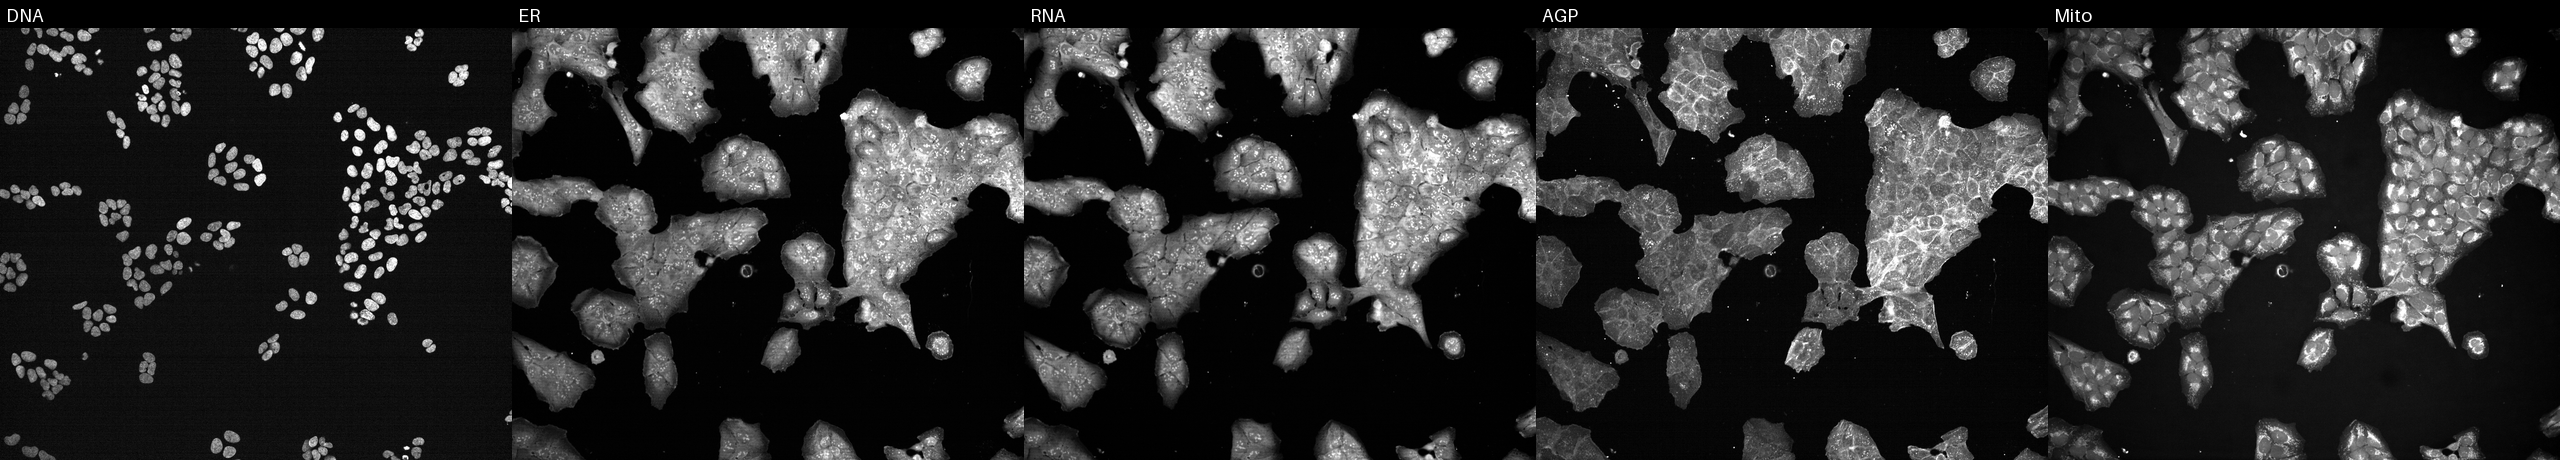
Panels show, left to right, Hoechst 33342, concanavalin A, SYTO 14, phalloidin and WGA, MitoTracker. U2OS osteosarcoma cells perturbed with a small-molecule compound [SMILES: CC(C)(C)n1nc(-c2ccc(Cl)cc2)c2c(=N)[nH]cnc21] (JUMP id JCP2022_067432). Cell Painting assay, JUMP-CP dataset.